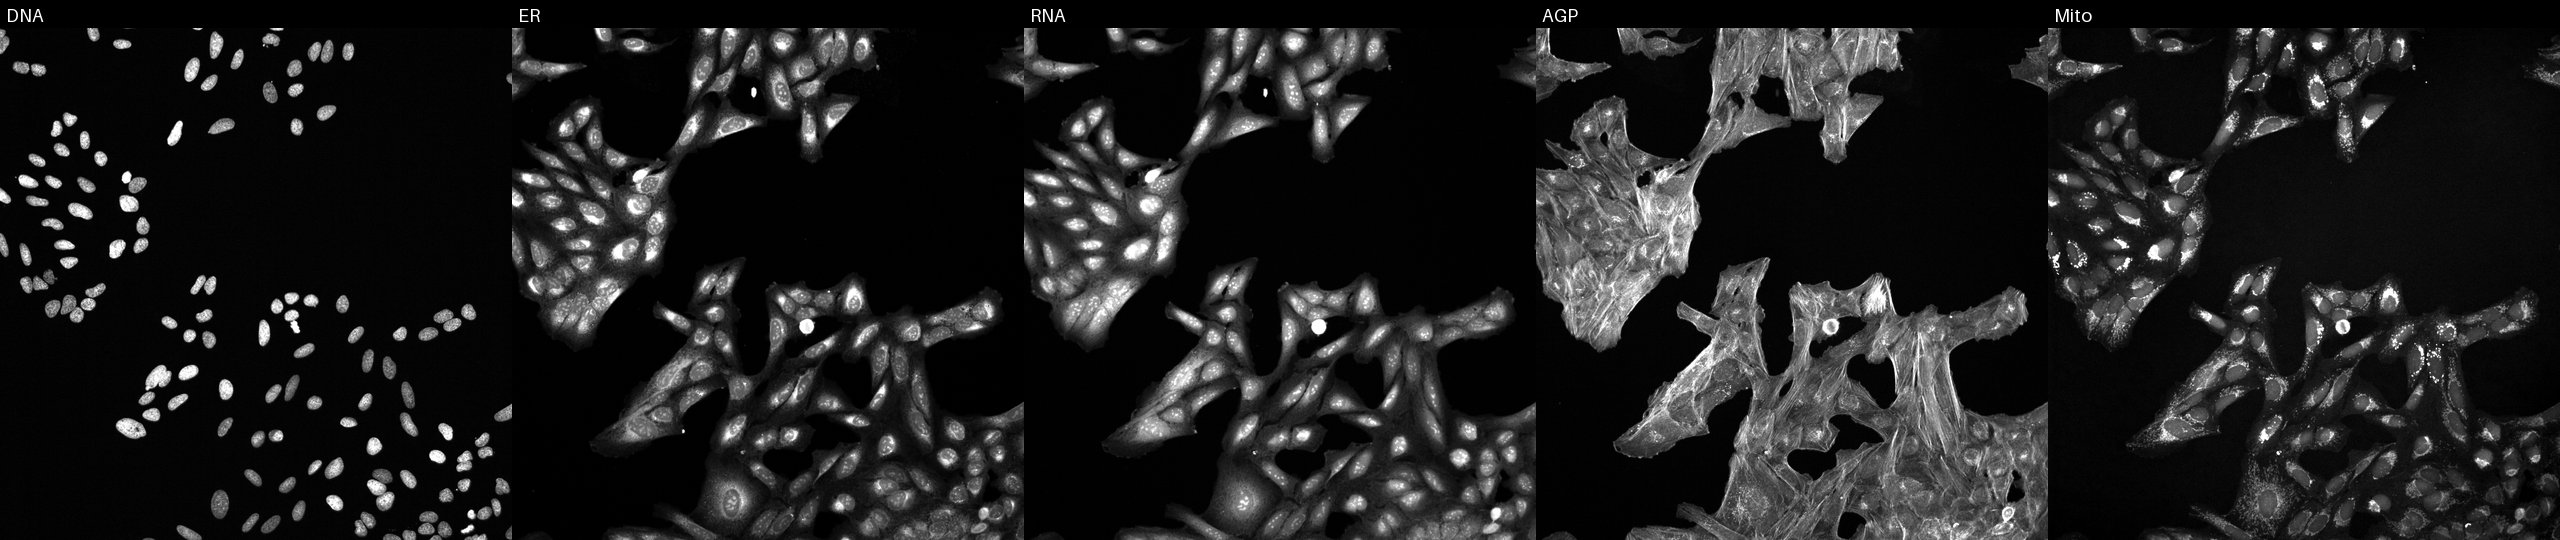
This image strip shows the five Cell Painting channels for a single field of U2OS cells perturbed with a small-molecule compound (InChIKey HXEAZSJILAXJJT-UHFFFAOYSA-N). The five panels, left to right, show Hoechst 33342, concanavalin A, SYTO 14, phalloidin and WGA, MitoTracker. Source 6, plate 110000293083, well M22.